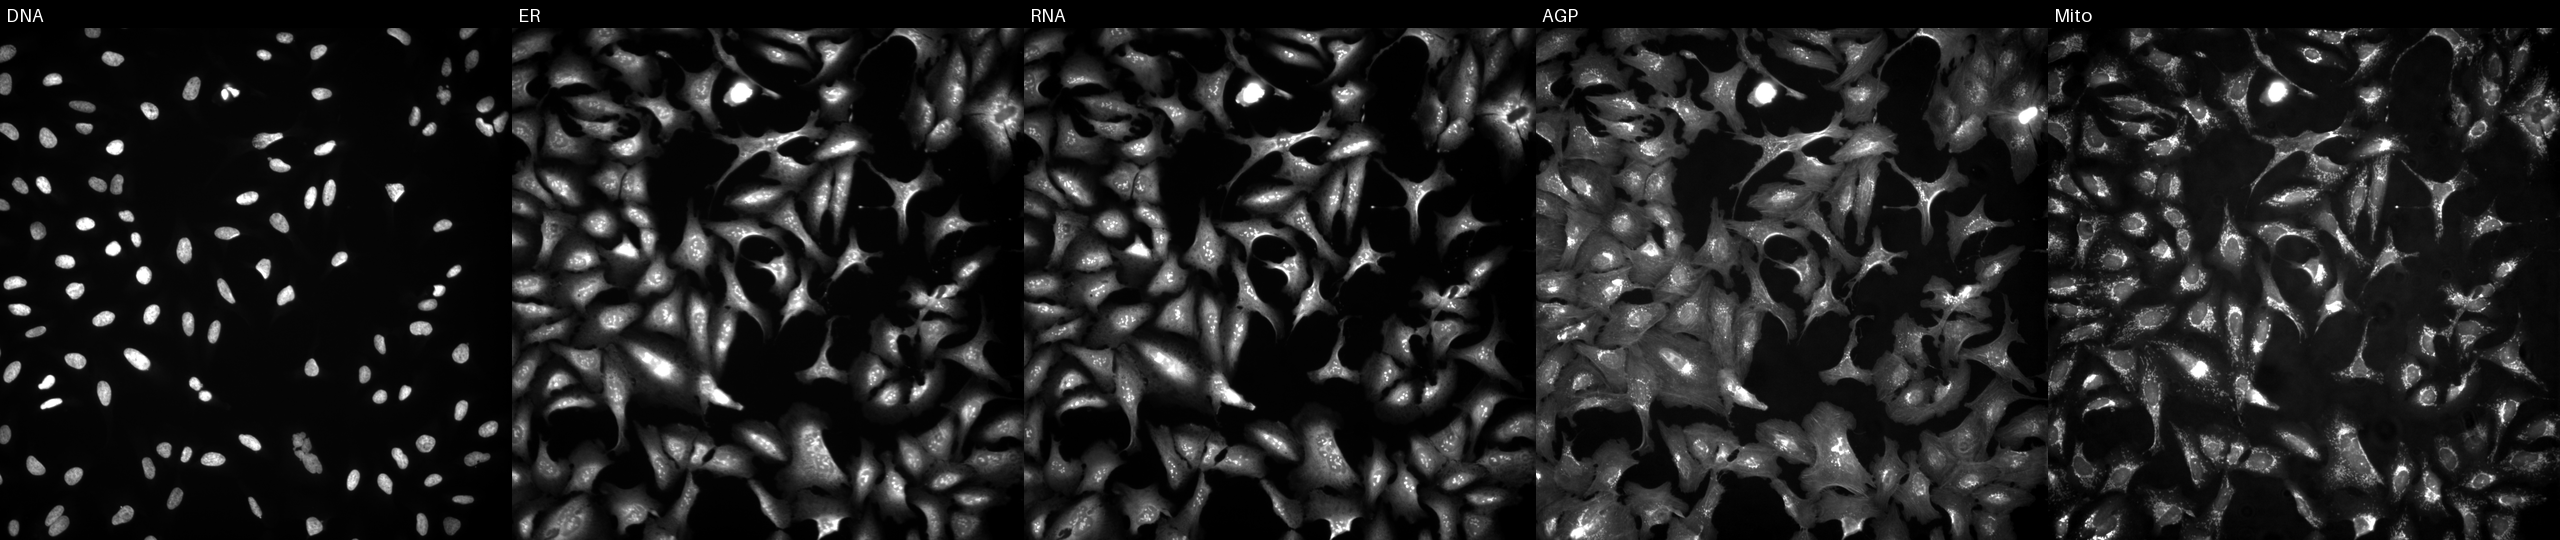
U2OS cells, Cell Painting assay, overexpressing TPM4 via ORF transduction. Panels show, left to right, DNA, ER, RNA, AGP, and Mito. Each panel is percentile-stretched 16-bit fluorescence.